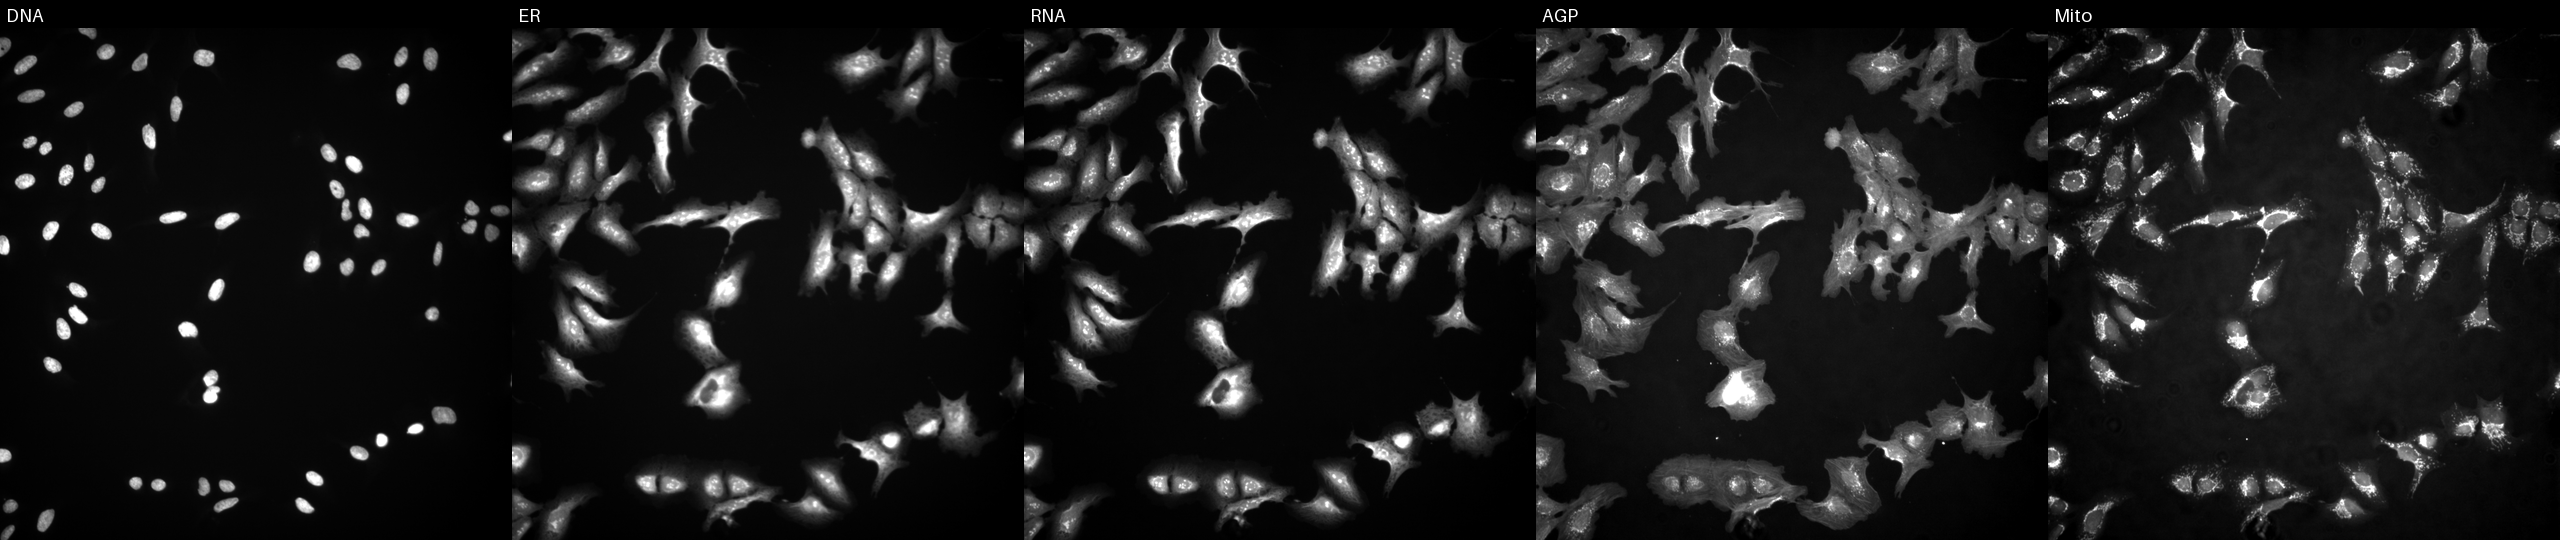
Five-channel Cell Painting image of U2OS cells transduced with an ORF construct for POLR3C. From left to right: DNA, ER, RNA, AGP, and Mito.